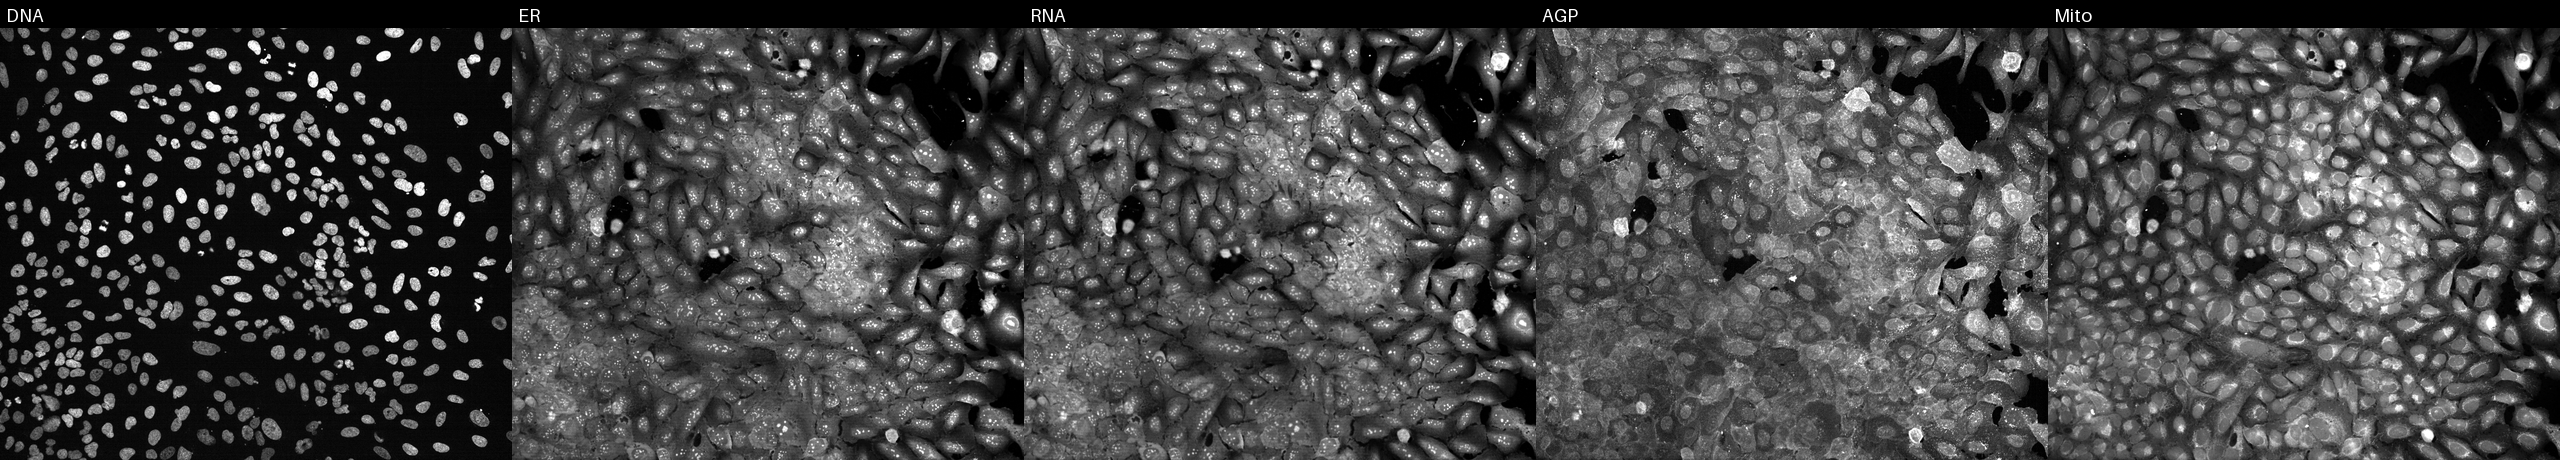
Five-channel Cell Painting image of U2OS cells CRISPR-edited to disrupt RAB1A (JUMP id JCP2022_805747). From left to right: DNA (nuclei); ER (endoplasmic reticulum); RNA (nucleoli and cytoplasmic RNA); AGP (actin cytoskeleton, Golgi, and plasma membrane); Mito (mitochondria).